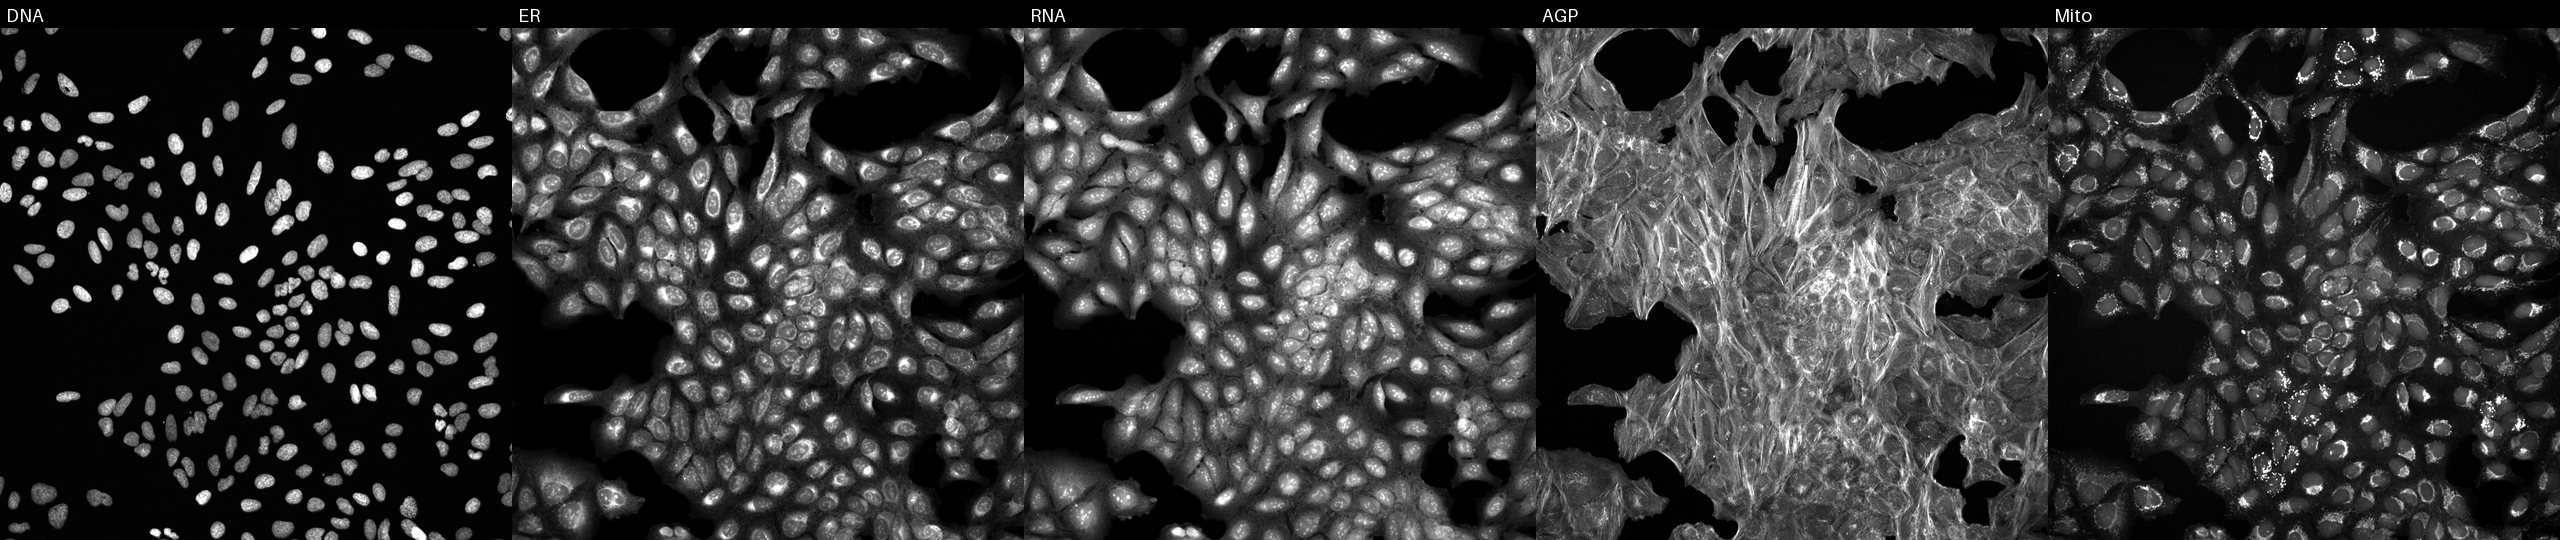
JUMP Cell Painting — TARGET2 plate. U2OS cells treated with a small-molecule compound [SMILES: C=C1CCC2(O)C3Cc4ccc(O)c5c4C2(CCN3CC2CC2)C1O5]. From left to right: DNA, ER, RNA, AGP, and Mito. Source 6, plate 110000293081, well O02.